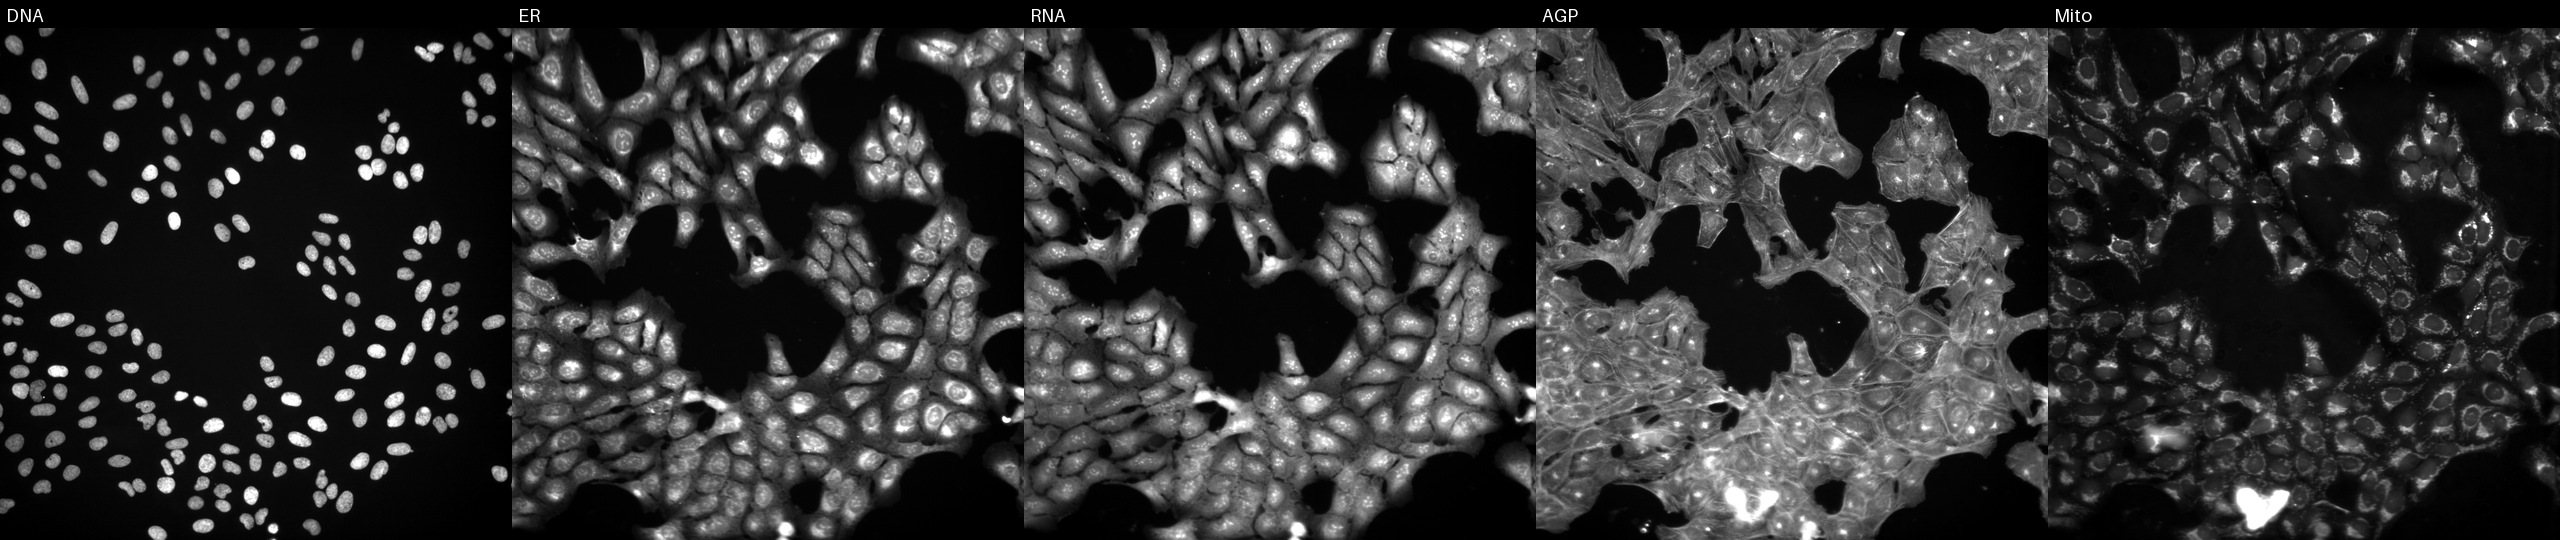
This image strip shows the five Cell Painting channels for a single field of U2OS cells perturbed with a small-molecule compound (InChIKey RNSLRQNDXRSASX-UHFFFAOYSA-N). The five panels, left to right, show DNA (nuclei); ER (endoplasmic reticulum); RNA (nucleoli and cytoplasmic RNA); AGP (actin cytoskeleton, Golgi, and plasma membrane); Mito (mitochondria).